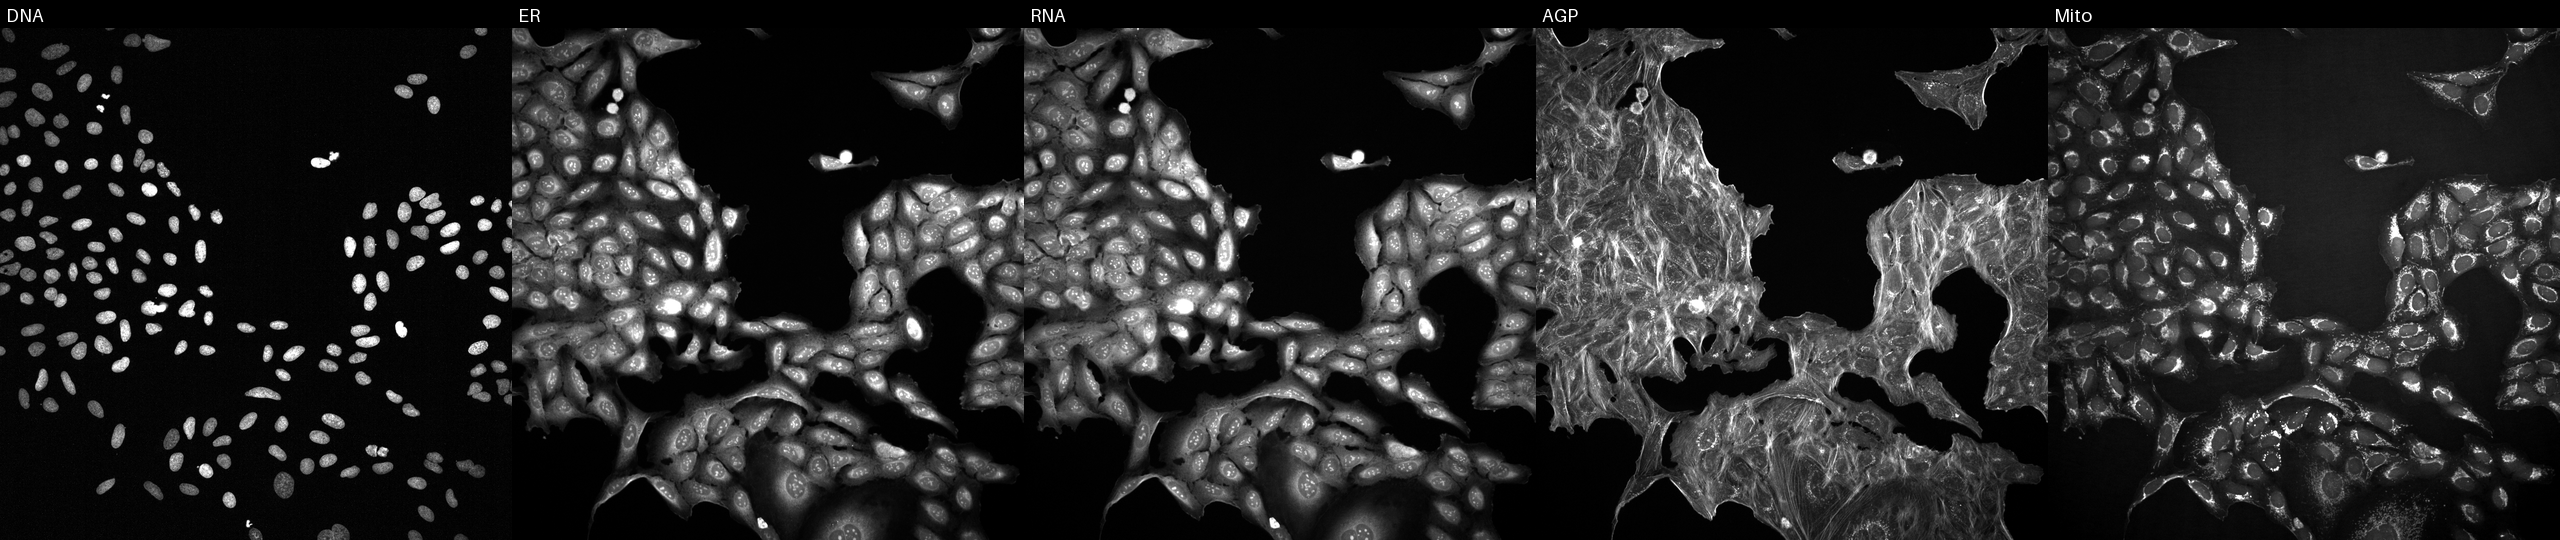
Five-channel Cell Painting image of U2OS cells exposed to a small-molecule compound (InChIKey HBJCSIUTZKXSKB-UHFFFAOYSA-N) (JUMP id JCP2022_029095). The five panels, left to right, show DNA, ER, RNA, AGP, and Mito. Source 2, plate 1053601763, well I09.